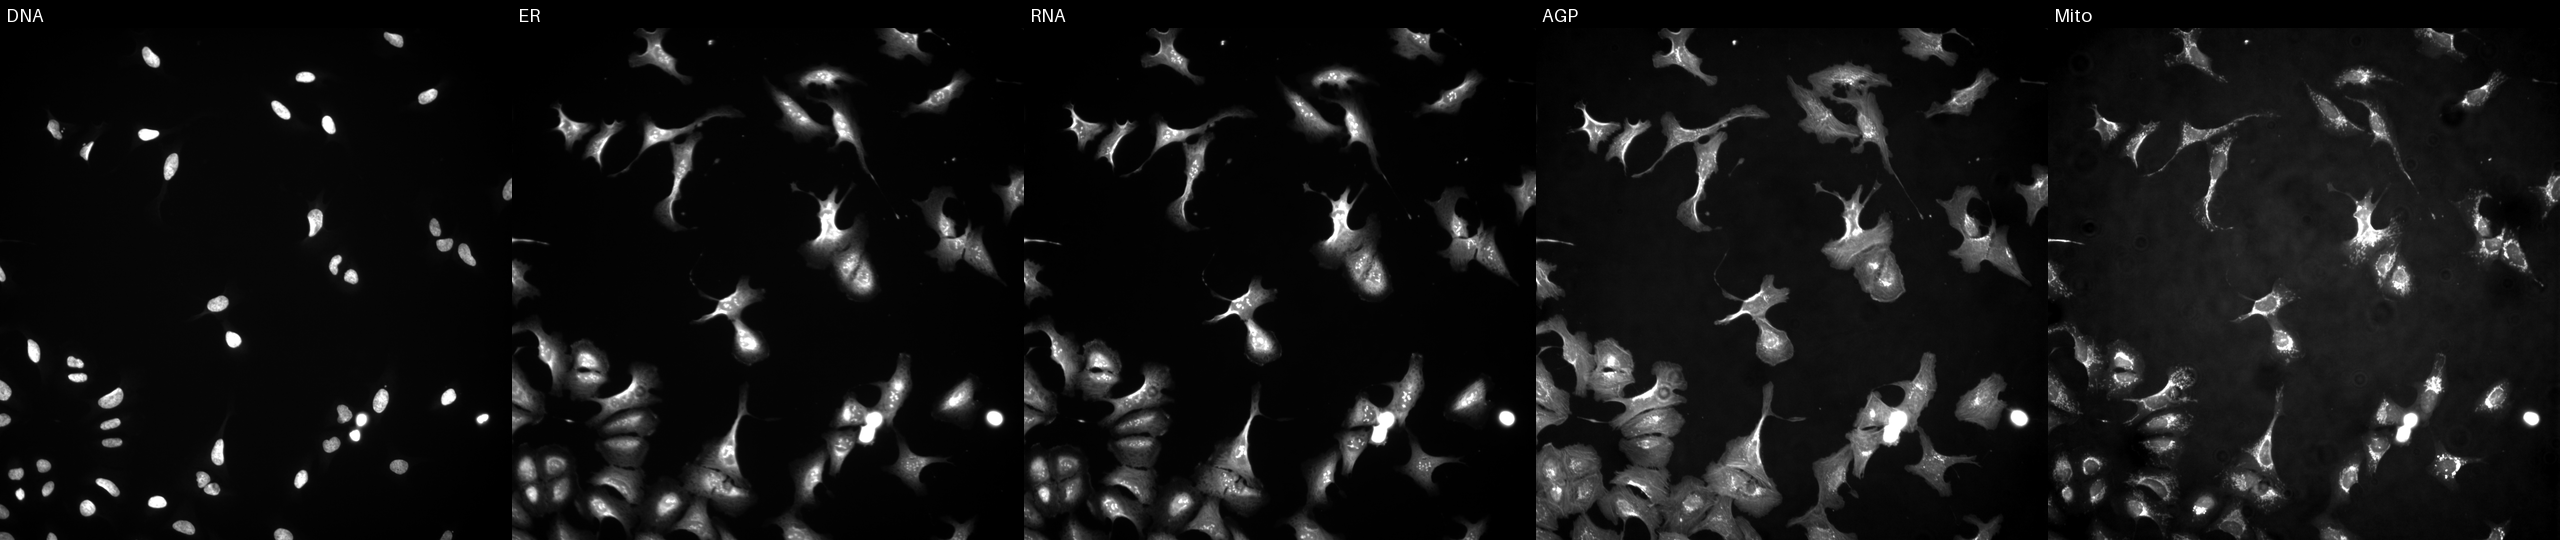
High-content fluorescence microscopy (Cell Painting). Cell line: U2OS. Perturbation: transduced with an ORF construct for PTP4A1. The five panels, left to right, show DNA, ER, RNA, AGP, and Mito.